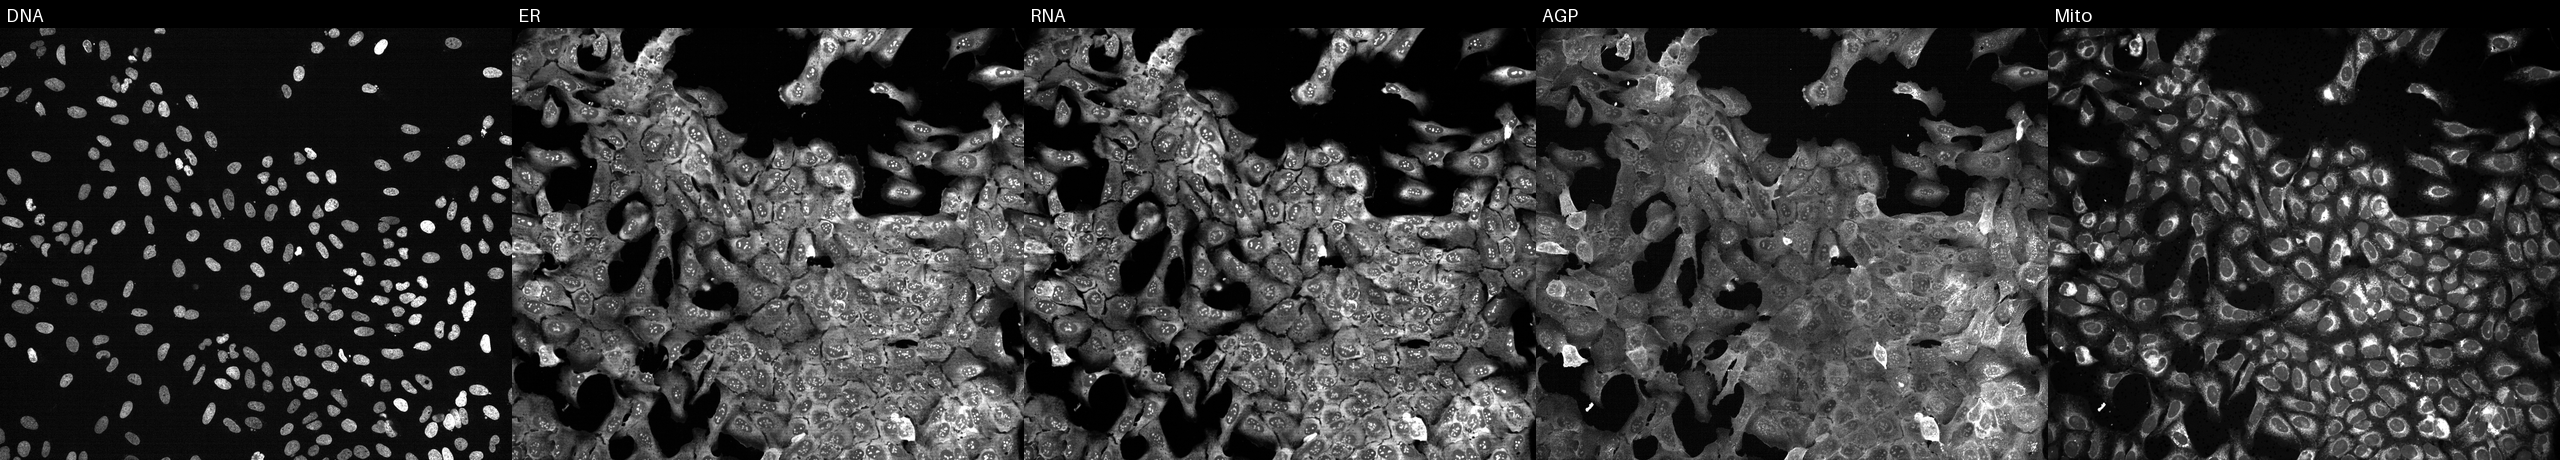
U2OS cells, Cell Painting assay, following CRISPR knockout of PCBP1. Panels show, left to right, Hoechst 33342, concanavalin A, SYTO 14, phalloidin and WGA, MitoTracker. Each panel is percentile-stretched 16-bit fluorescence.